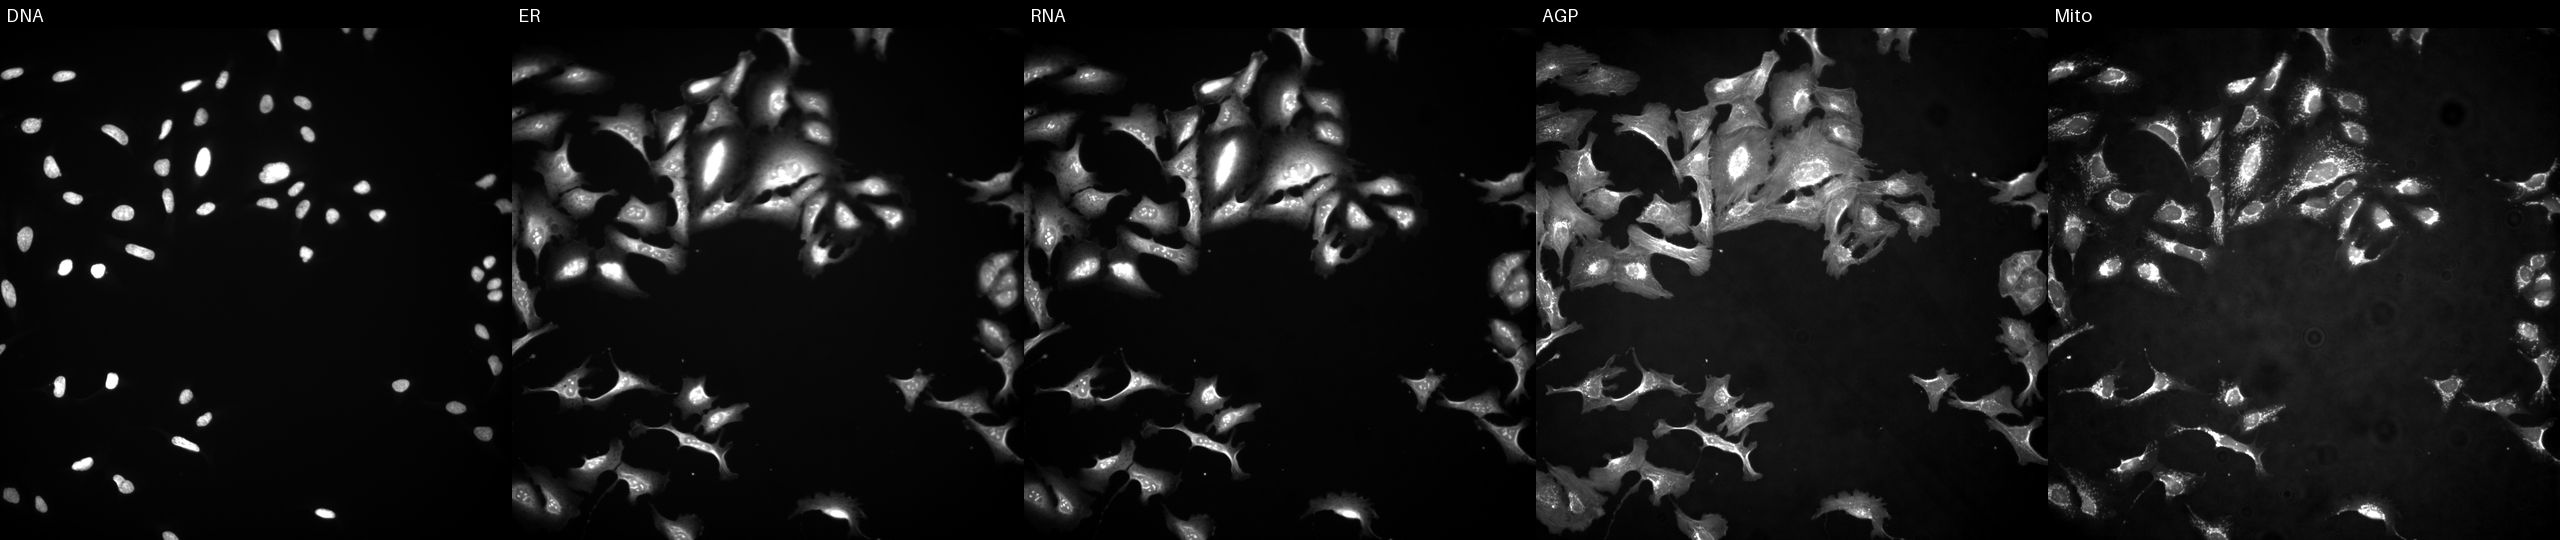
Five-channel Cell Painting image of U2OS cells with ASF1A overexpressed (ORF). The five panels, left to right, show Hoechst 33342, concanavalin A, SYTO 14, phalloidin and WGA, MitoTracker. Source 4, plate BR00117035, well B22.